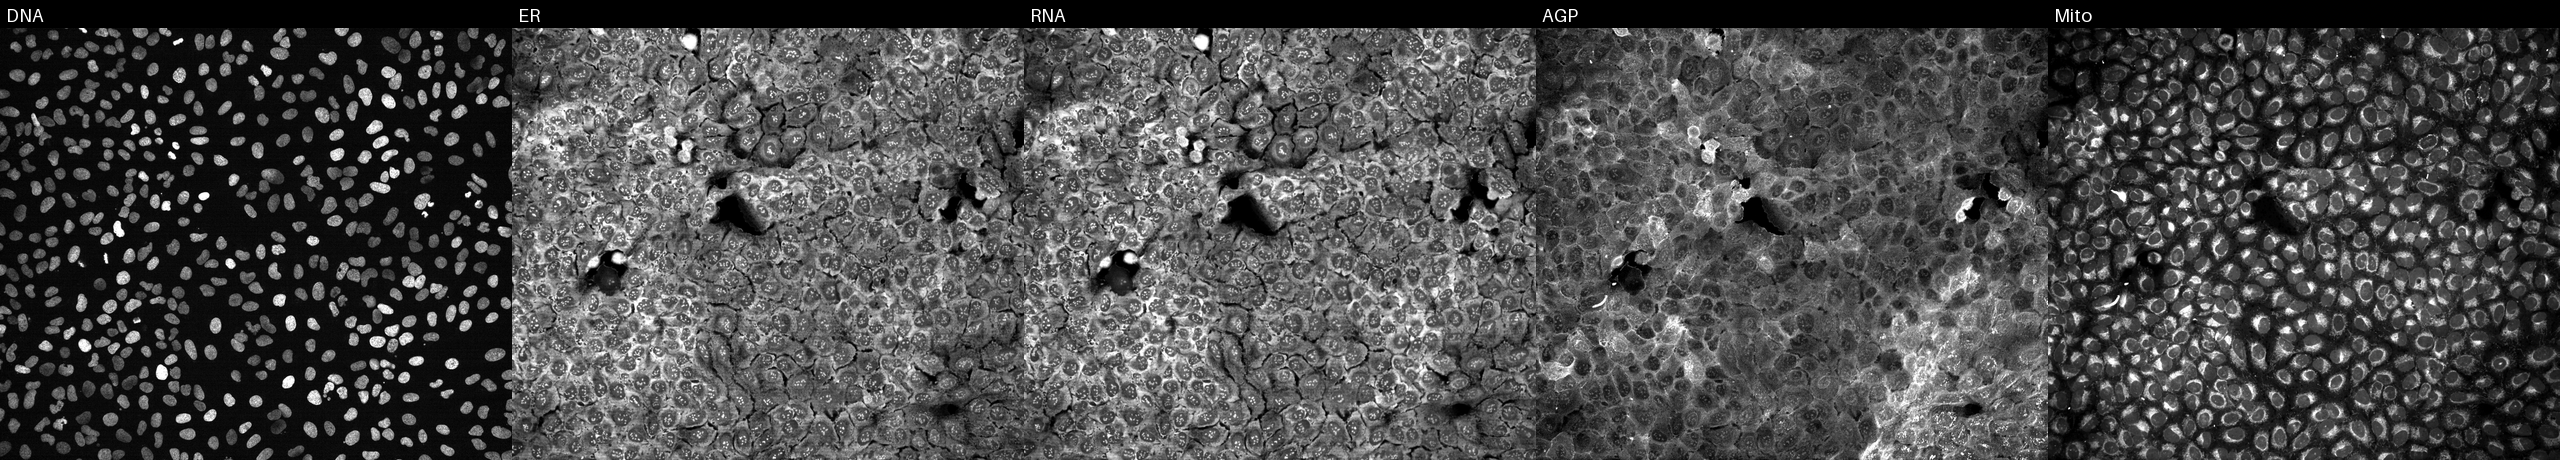
High-content fluorescence microscopy (Cell Painting). Cell line: U2OS. Perturbation: following CRISPR knockout of PYCR1. Panels show, left to right, Hoechst 33342, concanavalin A, SYTO 14, phalloidin and WGA, MitoTracker.